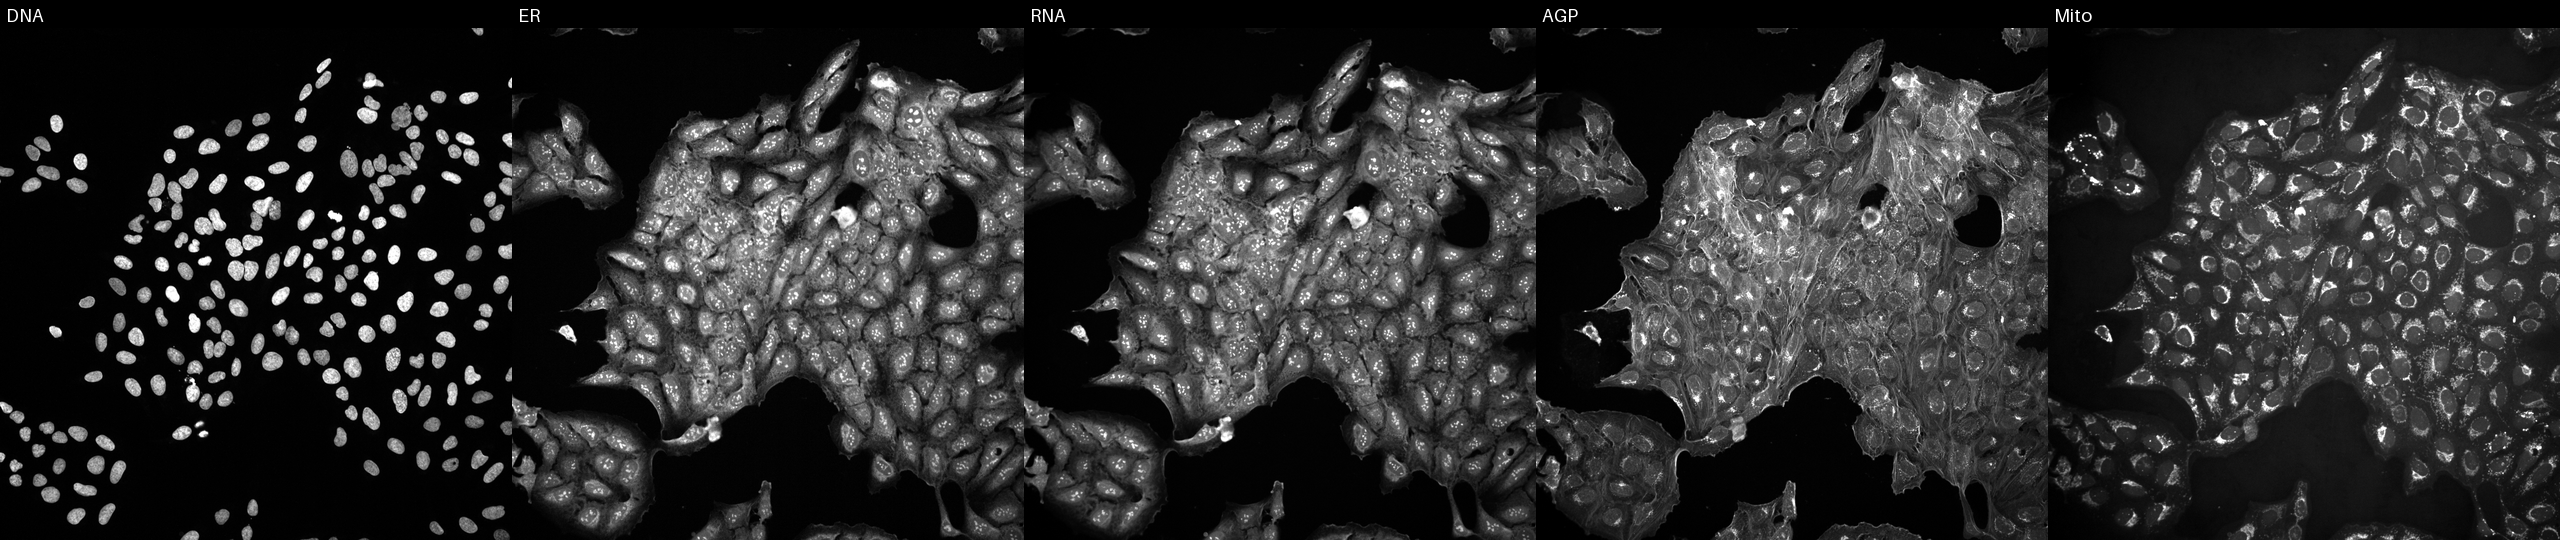
This image strip shows the five Cell Painting channels for a single field of U2OS cells in an empty control well (no perturbation). The five panels, left to right, show Hoechst 33342, concanavalin A, SYTO 14, phalloidin and WGA, MitoTracker.